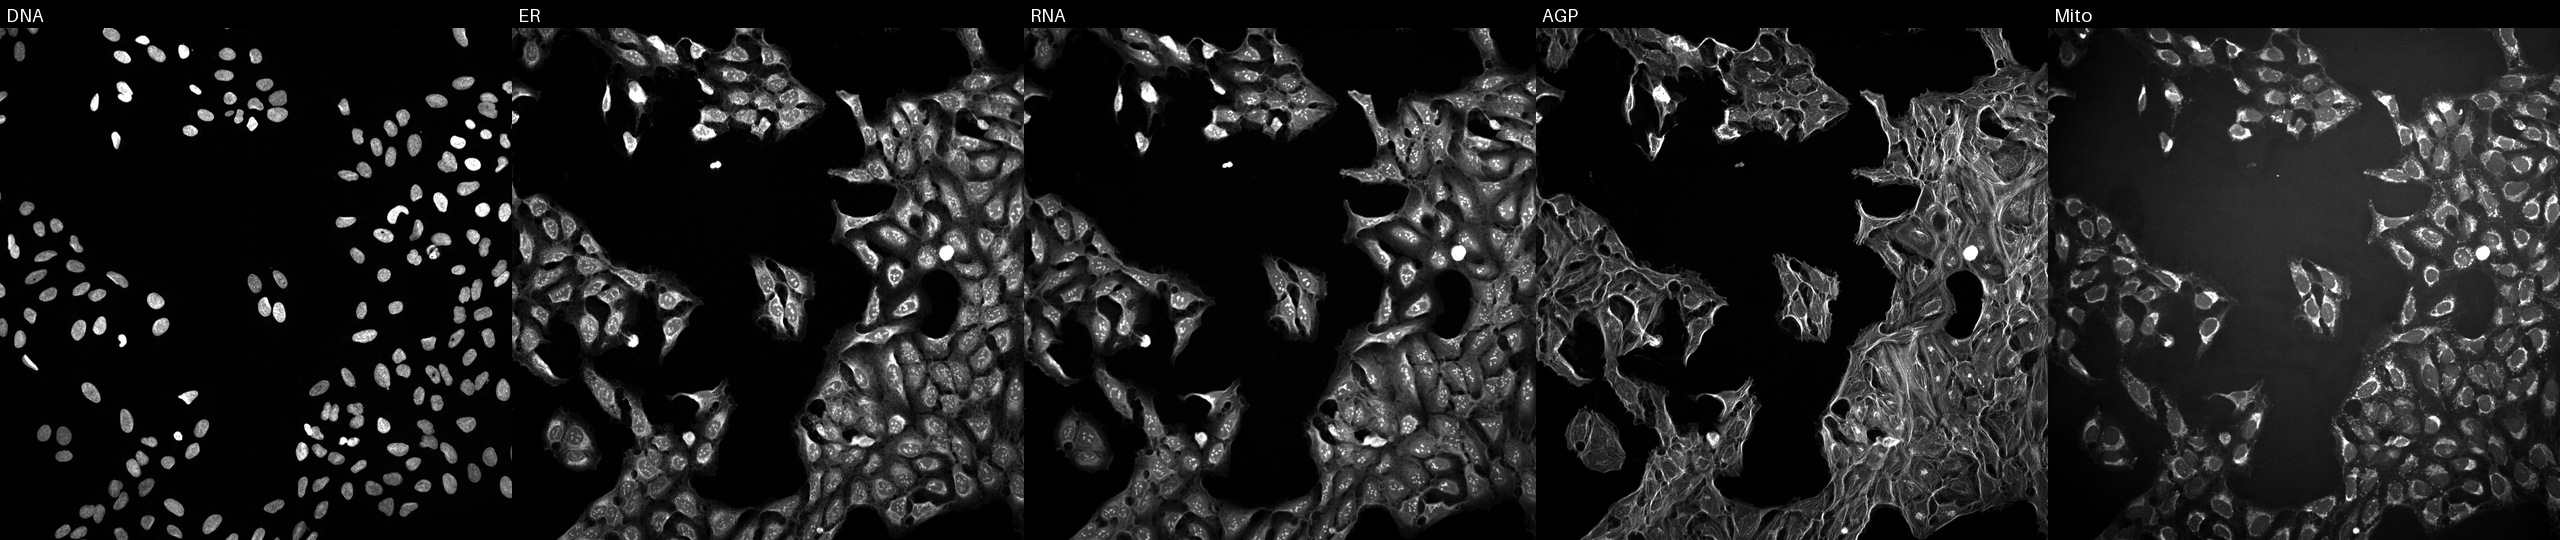
JUMP Cell Painting — TARGET2 plate. U2OS cells perturbed with a small-molecule compound (InChIKey SHZKQBHERIJWAO-UHFFFAOYSA-N). The five panels, left to right, show Hoechst 33342, concanavalin A, SYTO 14, phalloidin and WGA, MitoTracker. Source 10, plate Dest210727-153003, well P05.